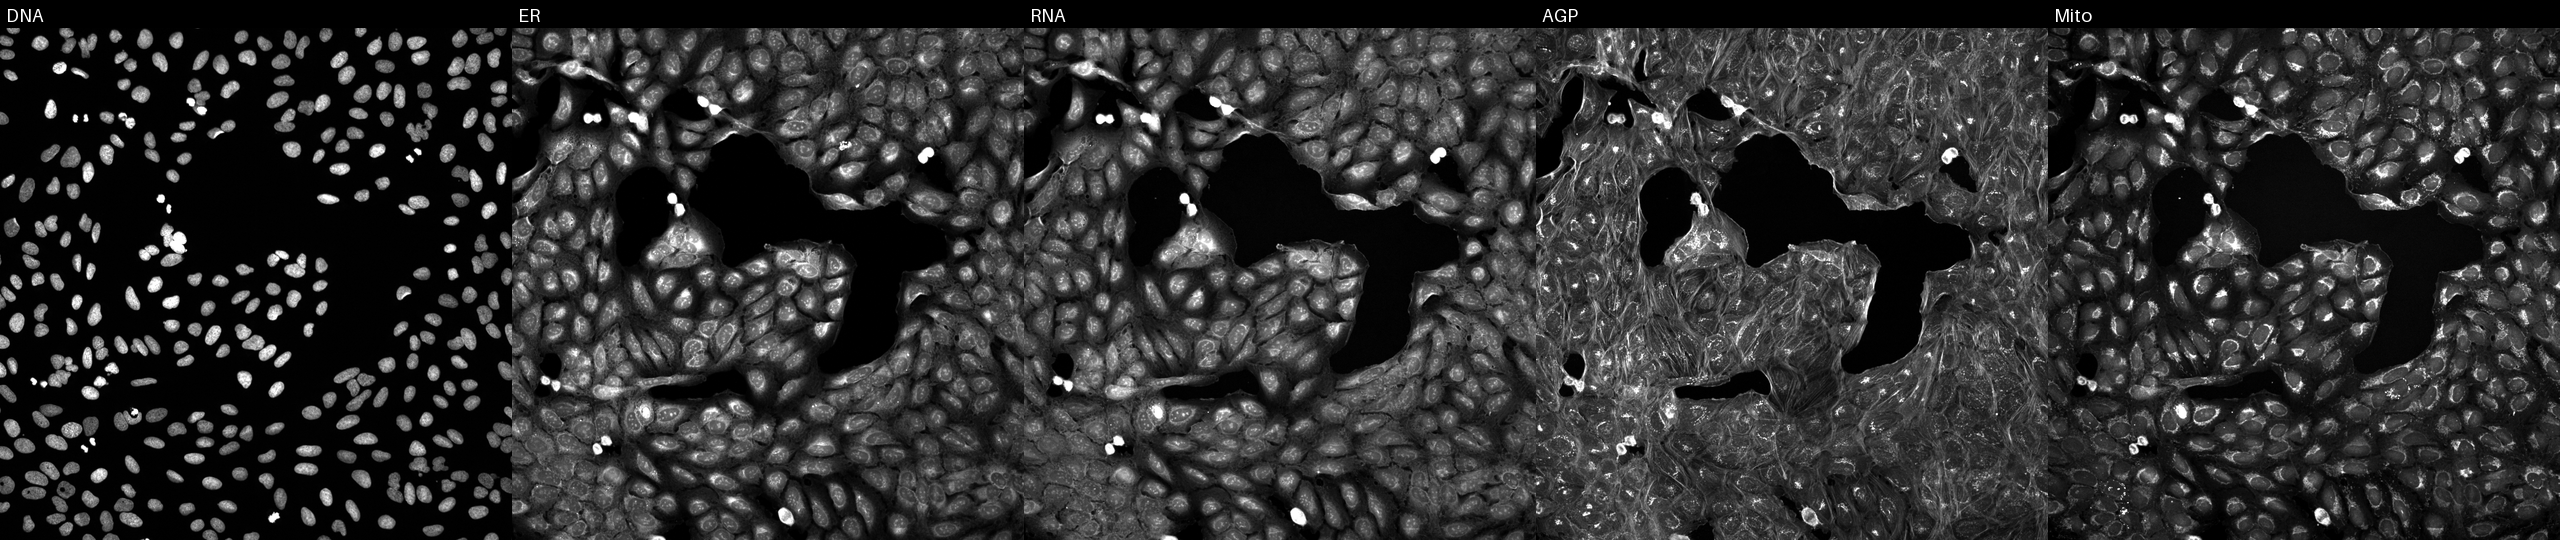
JUMP Cell Painting — TARGET2 plate. U2OS cells exposed to DMSO alone as a negative control (JUMP id JCP2022_033924). Panels show, left to right, DNA, ER, RNA, AGP, and Mito. Source 5, plate ACPJUM012, well E05.